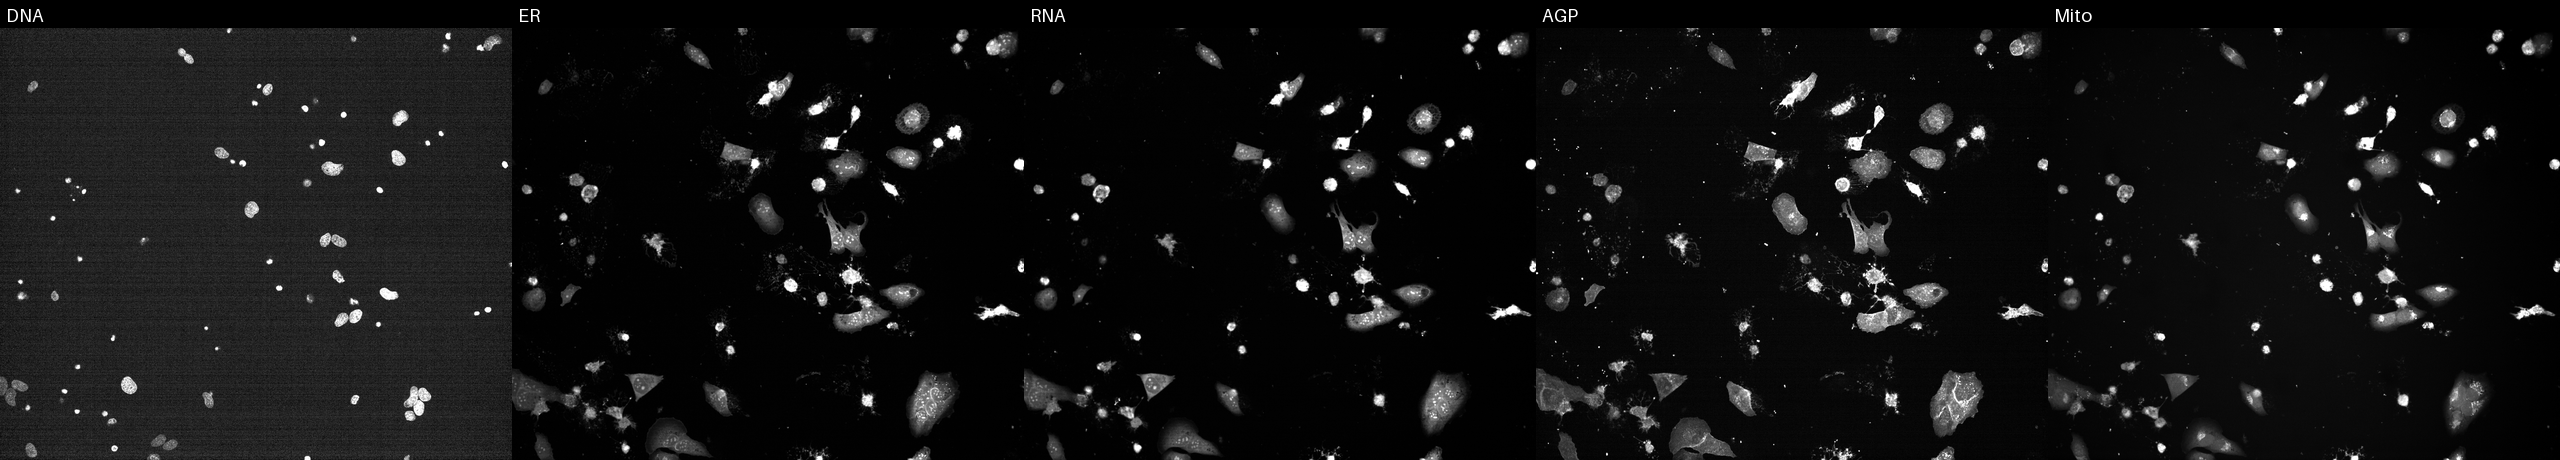
U2OS cells, Cell Painting assay, perturbed with a small-molecule compound (JUMP id JCP2022_091373). From left to right: DNA (nuclei); ER (endoplasmic reticulum); RNA (nucleoli and cytoplasmic RNA); AGP (actin cytoskeleton, Golgi, and plasma membrane); Mito (mitochondria). Each panel is percentile-stretched 16-bit fluorescence.